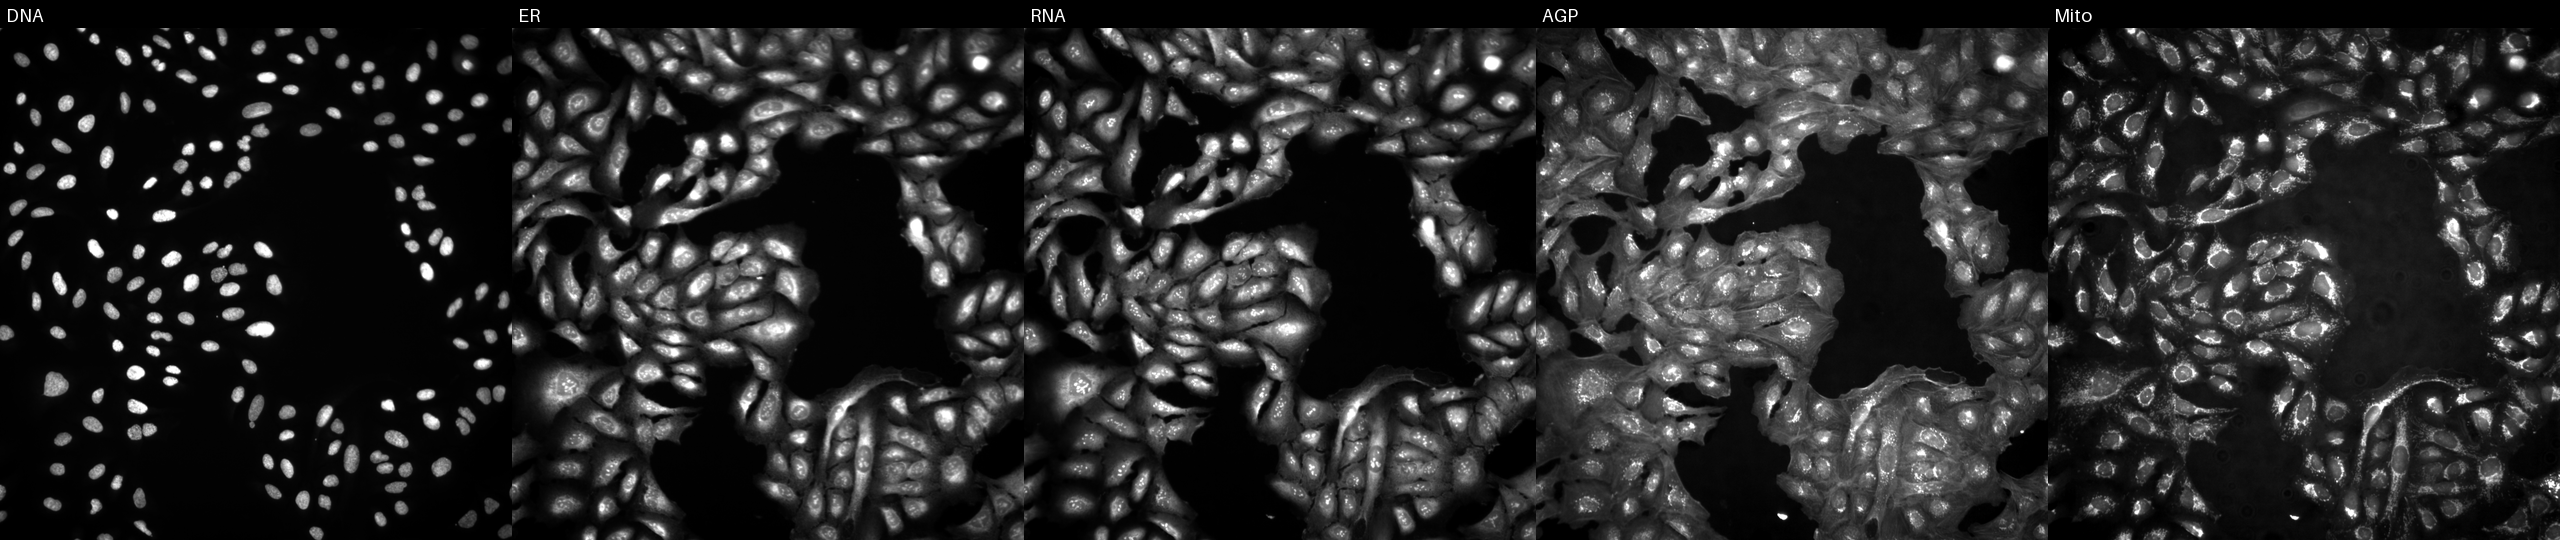
High-content fluorescence microscopy (Cell Painting). Cell line: U2OS. Perturbation: untreated (empty-well control) (JUMP id JCP2022_999999). Panels show, left to right, Hoechst 33342, concanavalin A, SYTO 14, phalloidin and WGA, MitoTracker. Source 4, plate BR00124793, well E18.